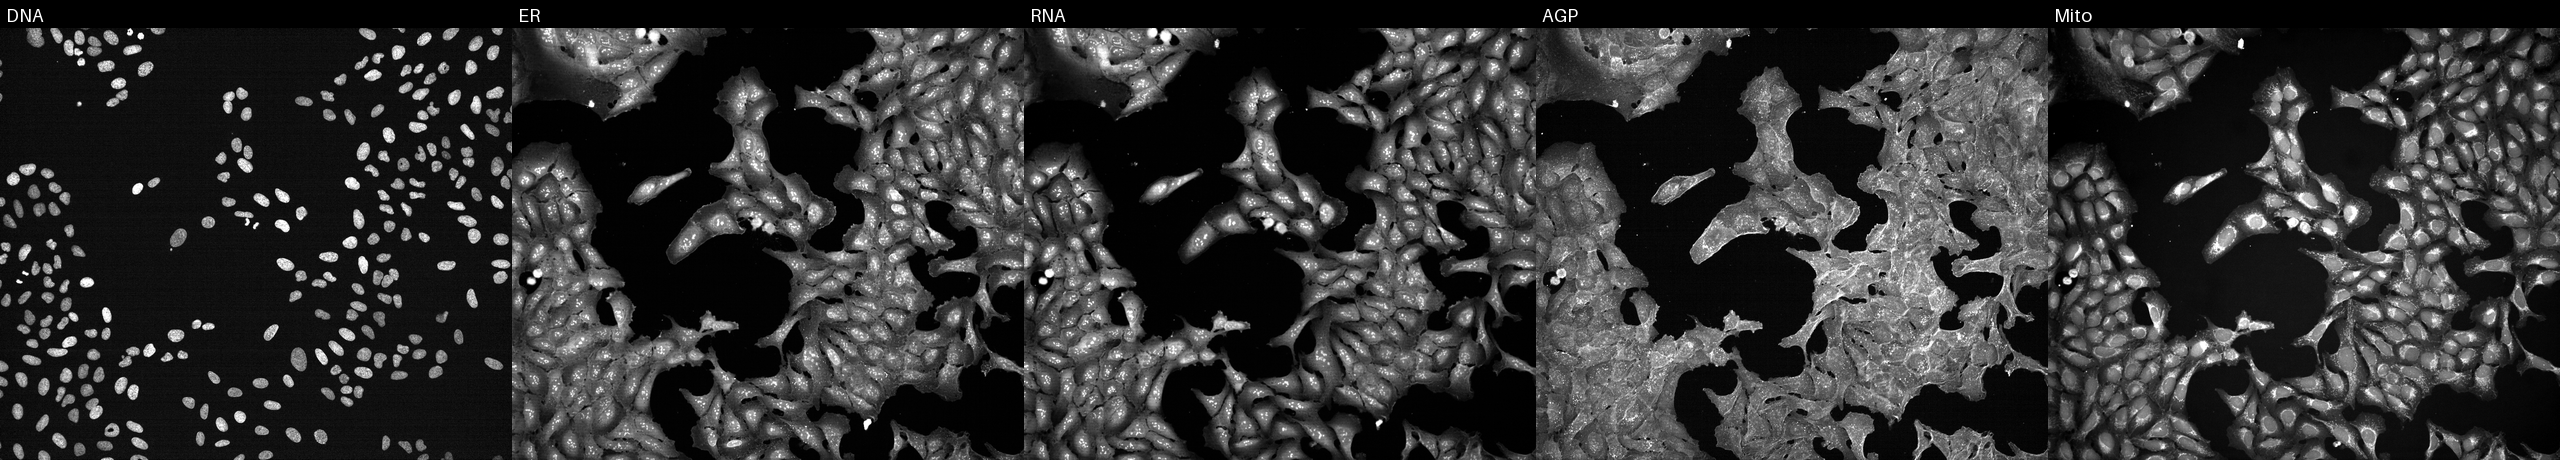
Channels (left→right): DNA, ER, RNA, AGP, and Mito. U2OS osteosarcoma cells treated with DMSO vehicle only (negative control) (JUMP id JCP2022_033924). Cell Painting assay, JUMP-CP dataset.